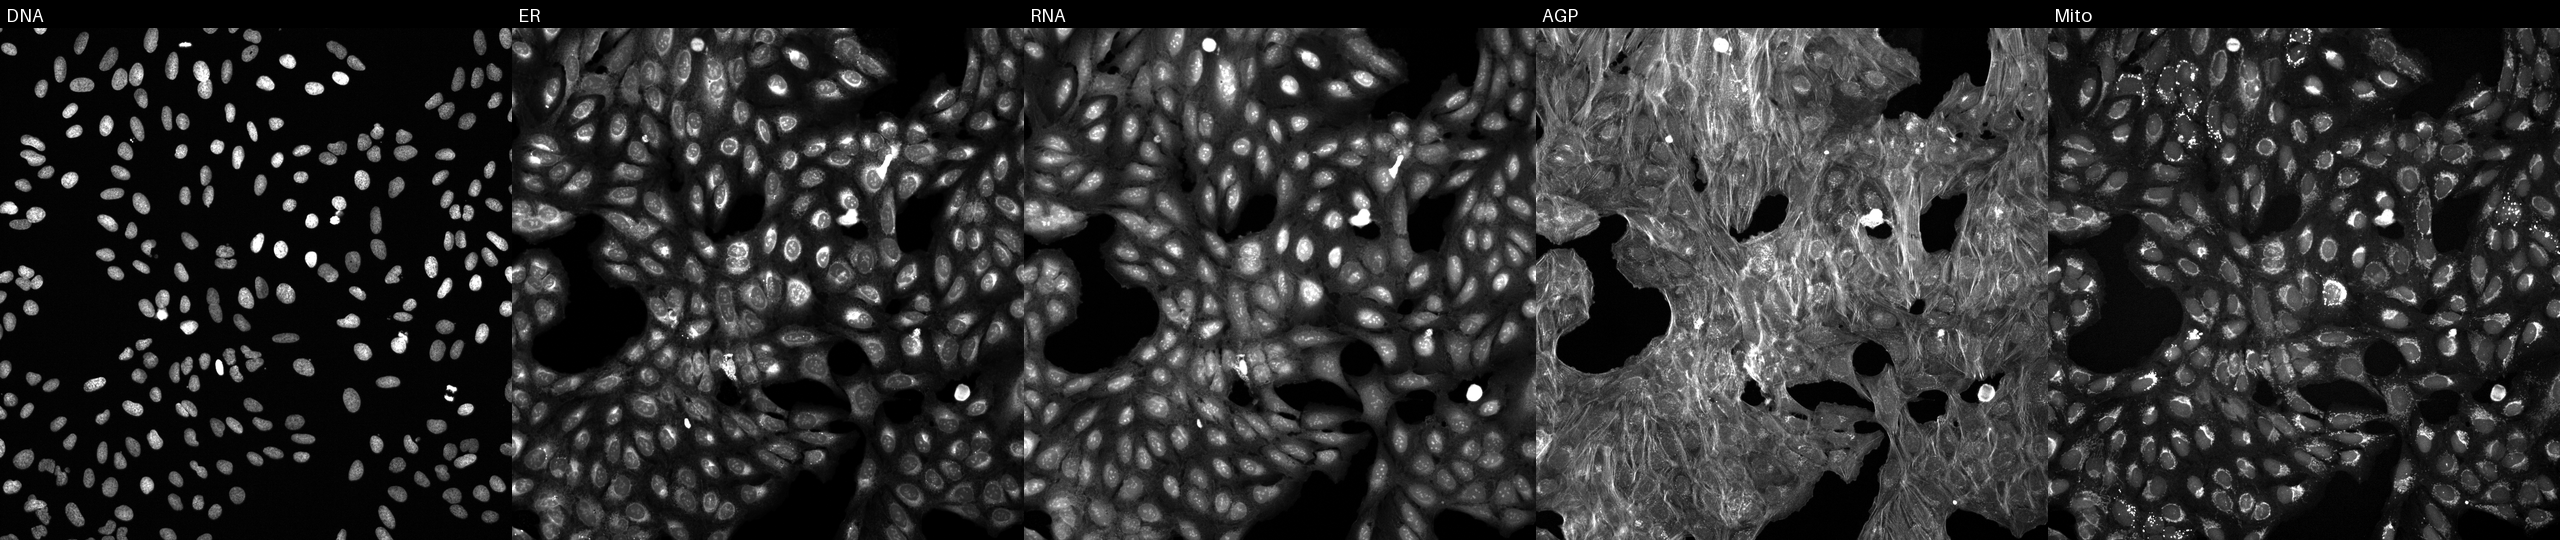
High-content fluorescence microscopy (Cell Painting). Cell line: U2OS. Perturbation: treated with a small-molecule compound (InChIKey VUIRVWPJNKZOSS-UHFFFAOYSA-N). From left to right: Hoechst 33342, concanavalin A, SYTO 14, phalloidin and WGA, MitoTracker. Source 6, plate 110000294901, well D15.